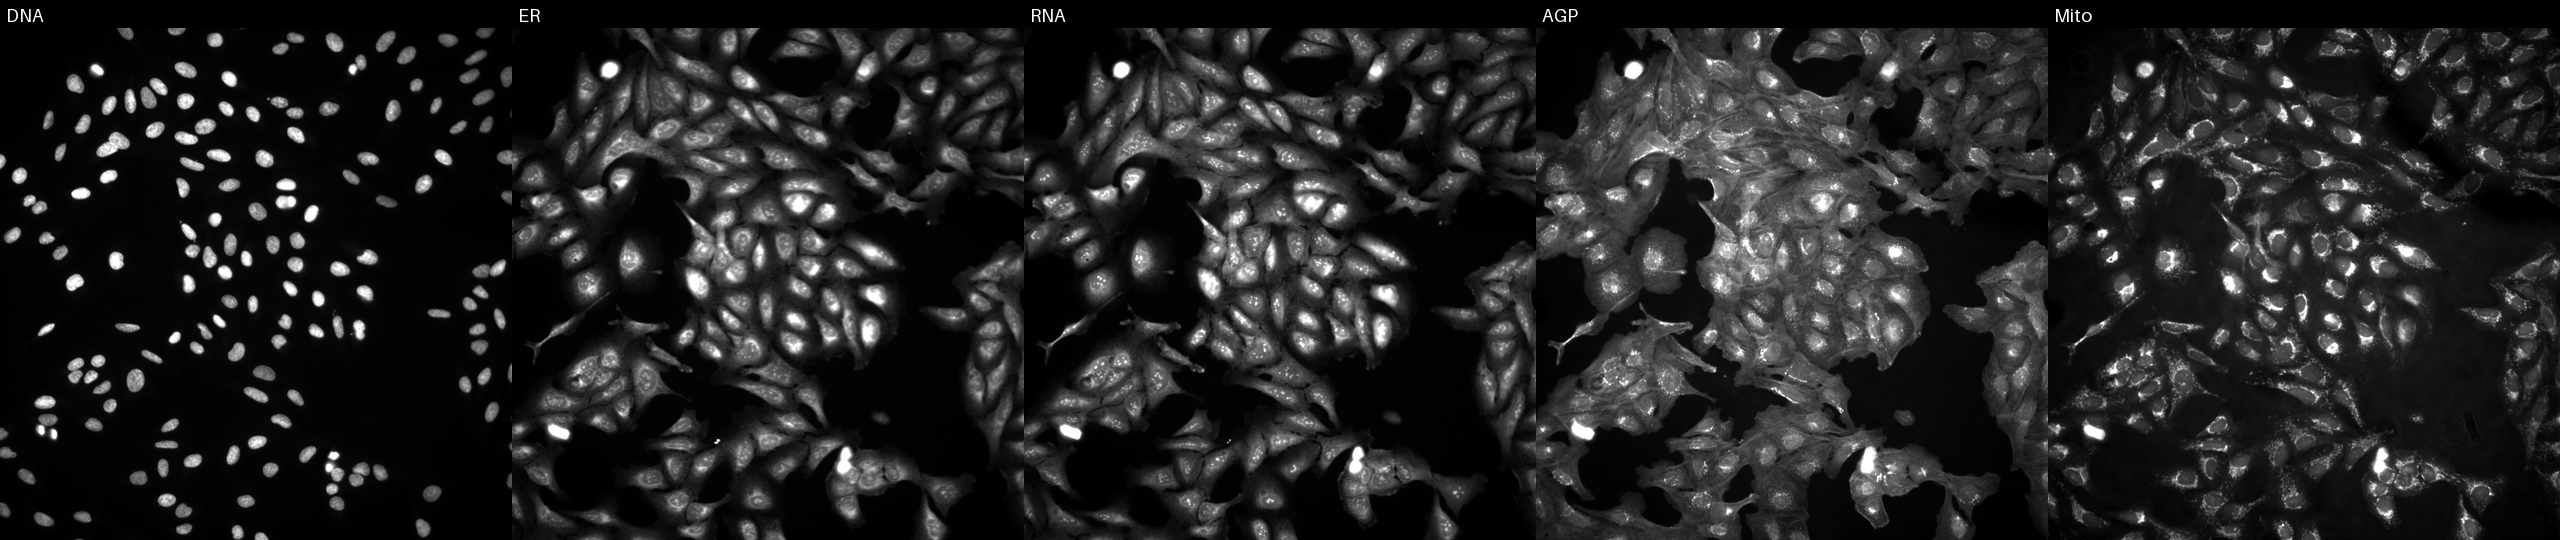
Five-channel Cell Painting image of U2OS cells in an empty control well (no perturbation). The five panels, left to right, show DNA (nuclei); ER (endoplasmic reticulum); RNA (nucleoli and cytoplasmic RNA); AGP (actin cytoskeleton, Golgi, and plasma membrane); Mito (mitochondria). Source 4, plate BR00124793, well A20.